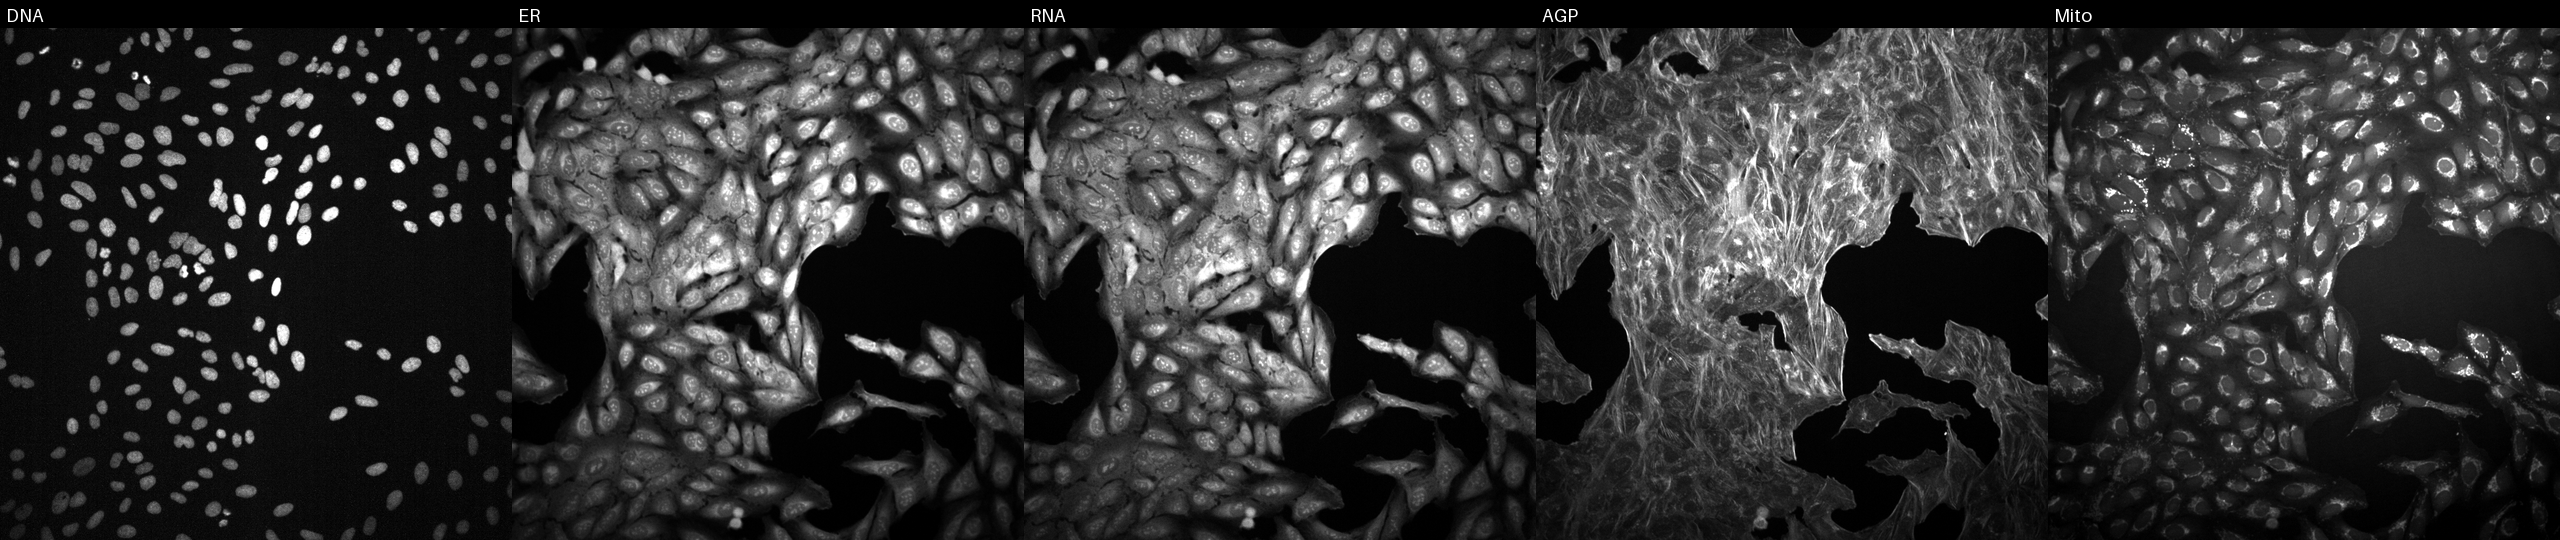
U2OS cells, Cell Painting assay, treated with DMSO vehicle only (negative control). The five panels, left to right, show DNA (nuclei); ER (endoplasmic reticulum); RNA (nucleoli and cytoplasmic RNA); AGP (actin cytoskeleton, Golgi, and plasma membrane); Mito (mitochondria). Each panel is percentile-stretched 16-bit fluorescence.